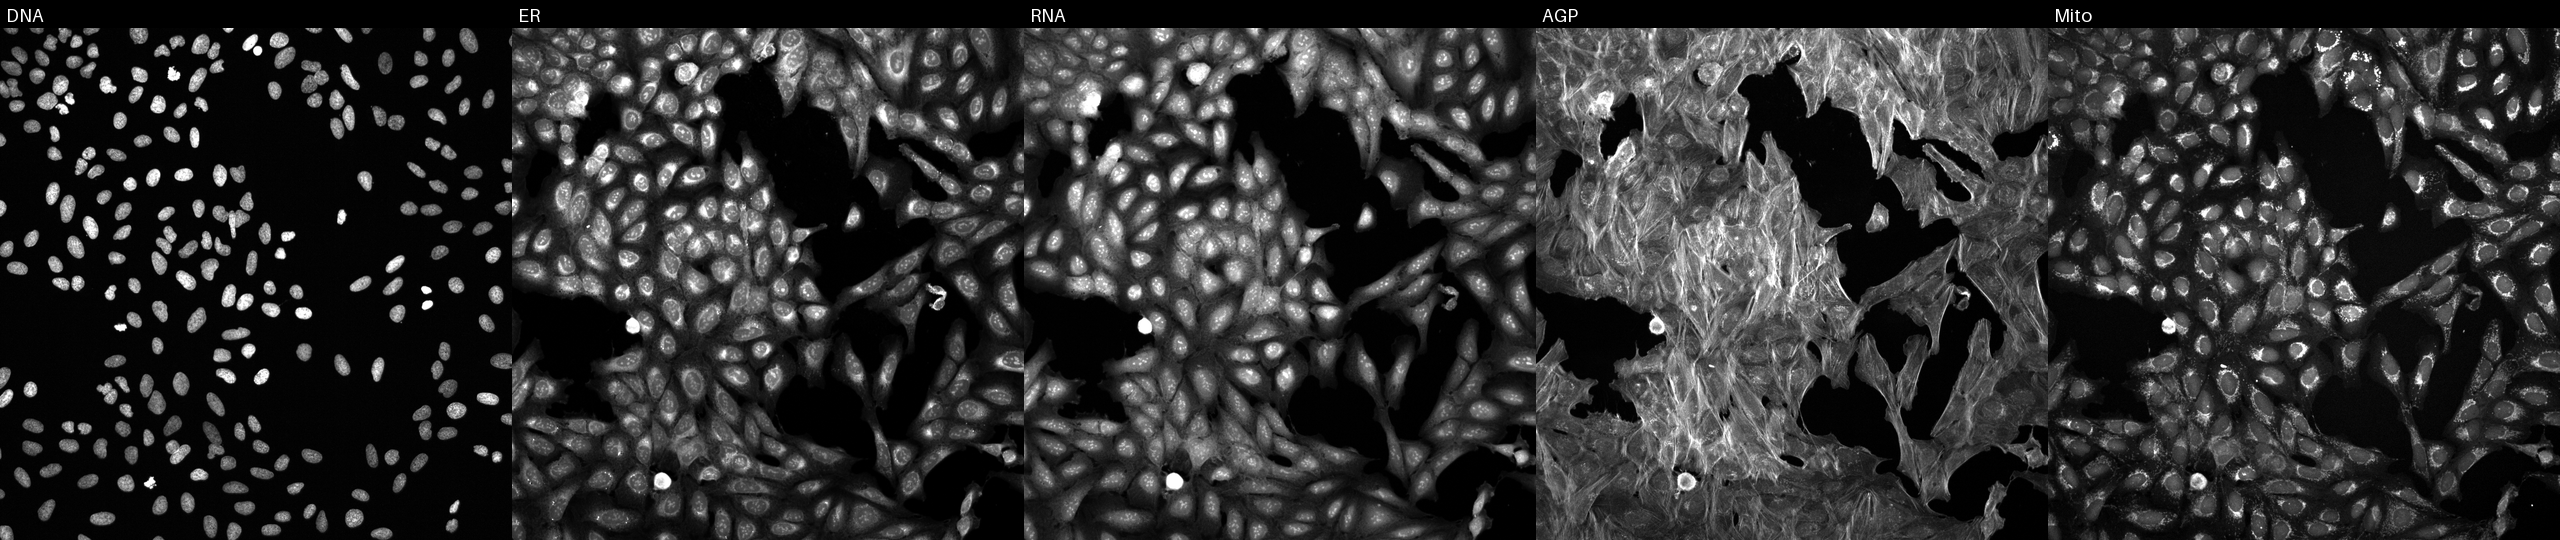
U2OS cells, Cell Painting assay, perturbed with a small-molecule compound (InChIKey NEMHKCNXXRQYRF-UHFFFAOYSA-N). Panels show, left to right, DNA (nuclei); ER (endoplasmic reticulum); RNA (nucleoli and cytoplasmic RNA); AGP (actin cytoskeleton, Golgi, and plasma membrane); Mito (mitochondria). Each panel is percentile-stretched 16-bit fluorescence. Source 6, plate 110000293093, well M24.